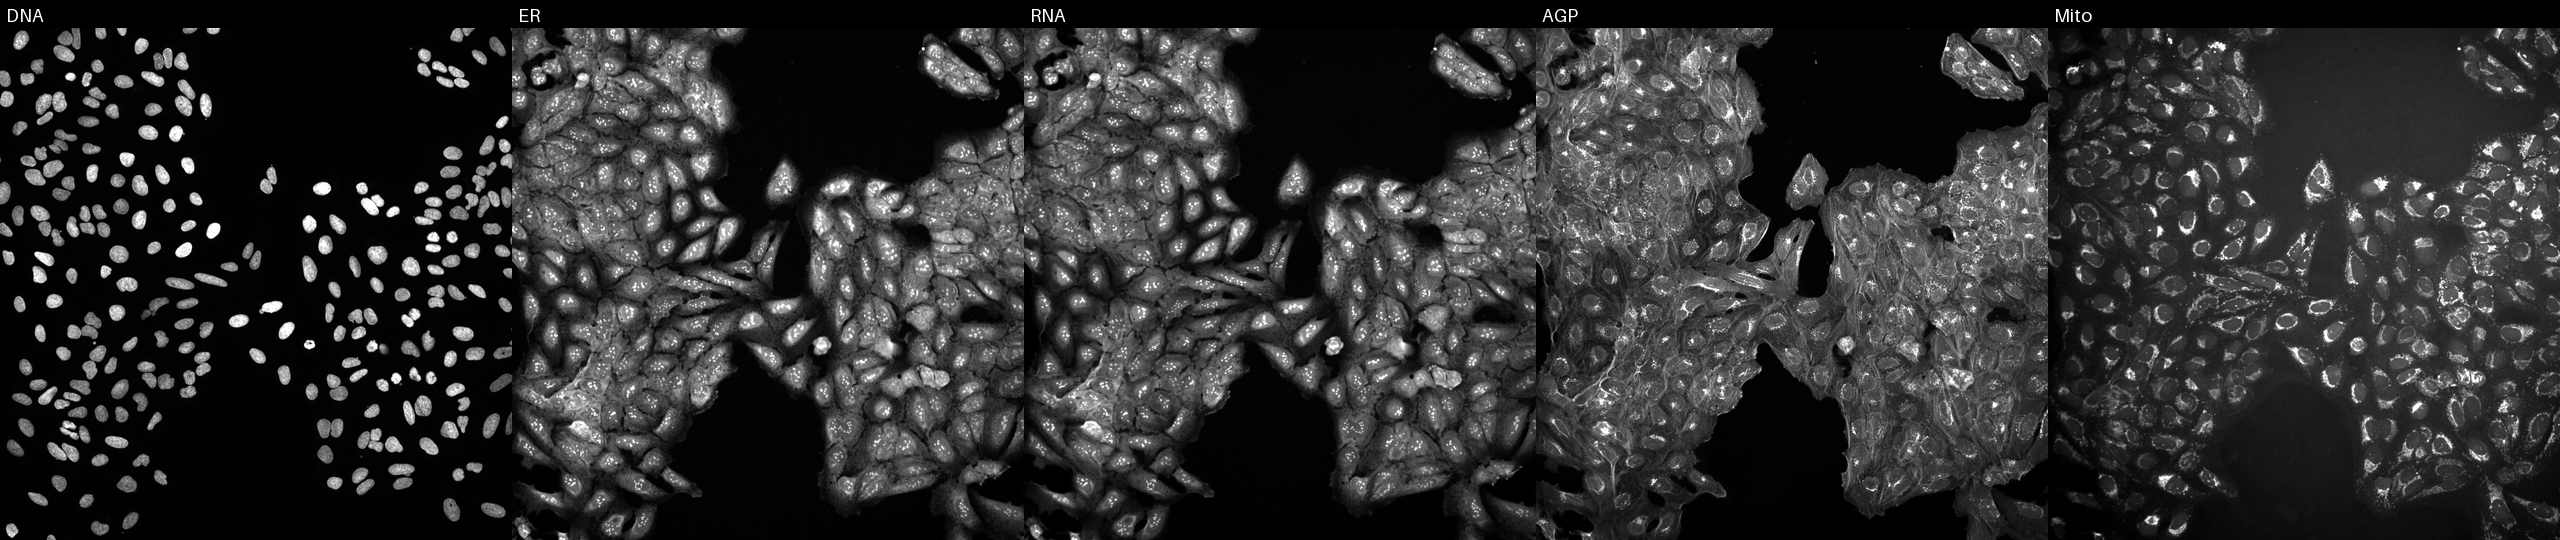
JUMP Cell Painting — COMPOUND plate. U2OS cells exposed to DMSO alone as a negative control (JUMP id JCP2022_033924). Panels show, left to right, DNA (nuclei); ER (endoplasmic reticulum); RNA (nucleoli and cytoplasmic RNA); AGP (actin cytoskeleton, Golgi, and plasma membrane); Mito (mitochondria). Source 10, plate Dest210531-152149, well F02.